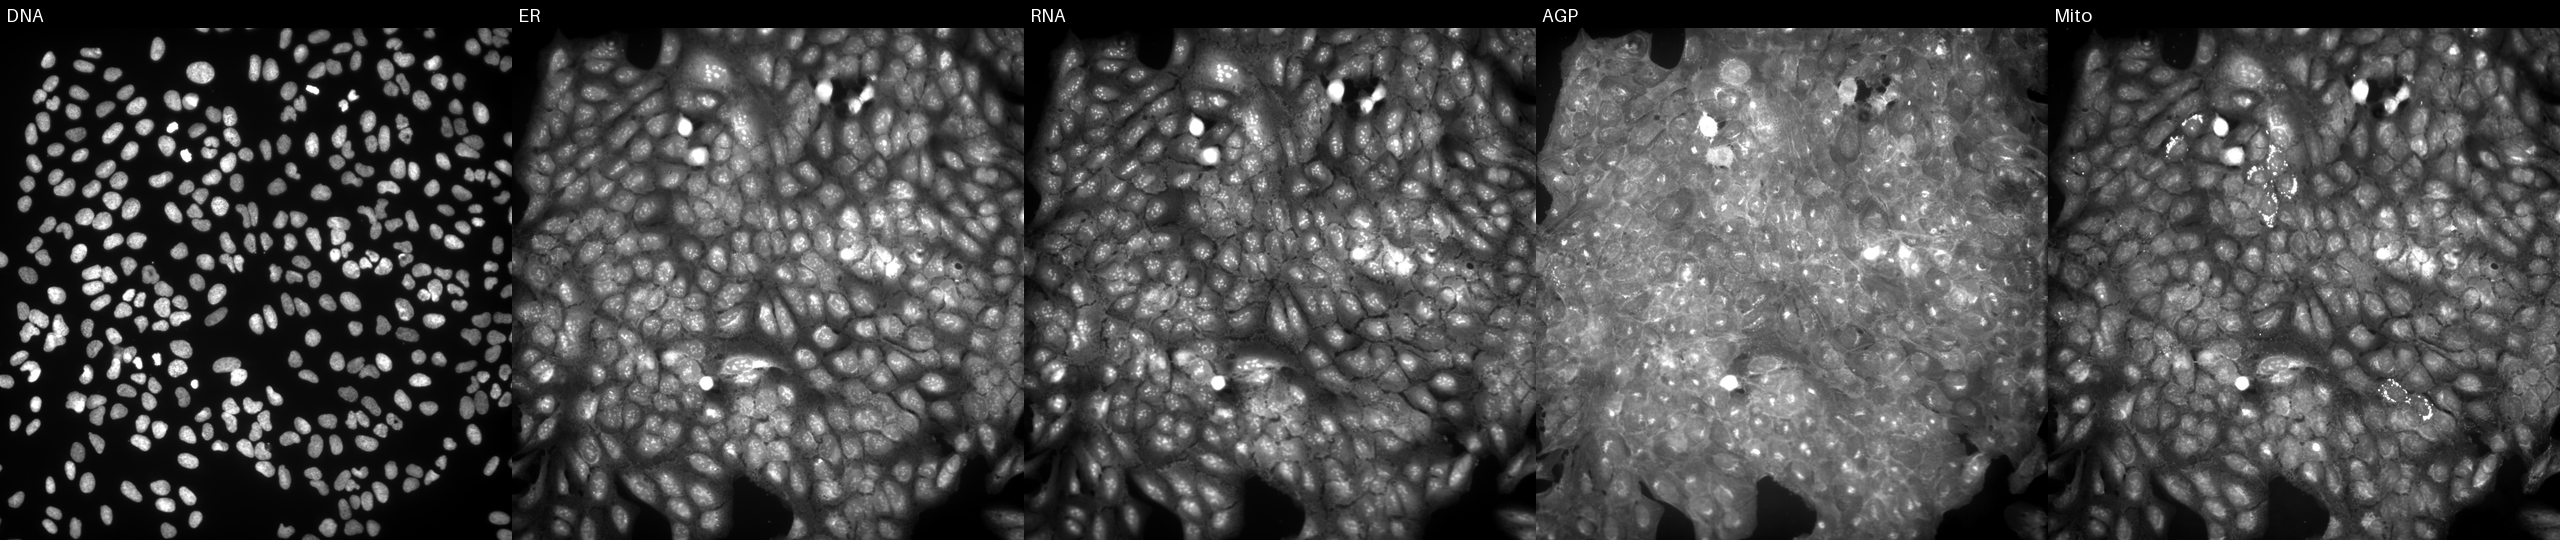
U2OS cells, Cell Painting assay, perturbed with a small-molecule compound. Panels show, left to right, DNA (nuclei); ER (endoplasmic reticulum); RNA (nucleoli and cytoplasmic RNA); AGP (actin cytoskeleton, Golgi, and plasma membrane); Mito (mitochondria). Each panel is percentile-stretched 16-bit fluorescence. Source 9, plate GR00003382, well W27.